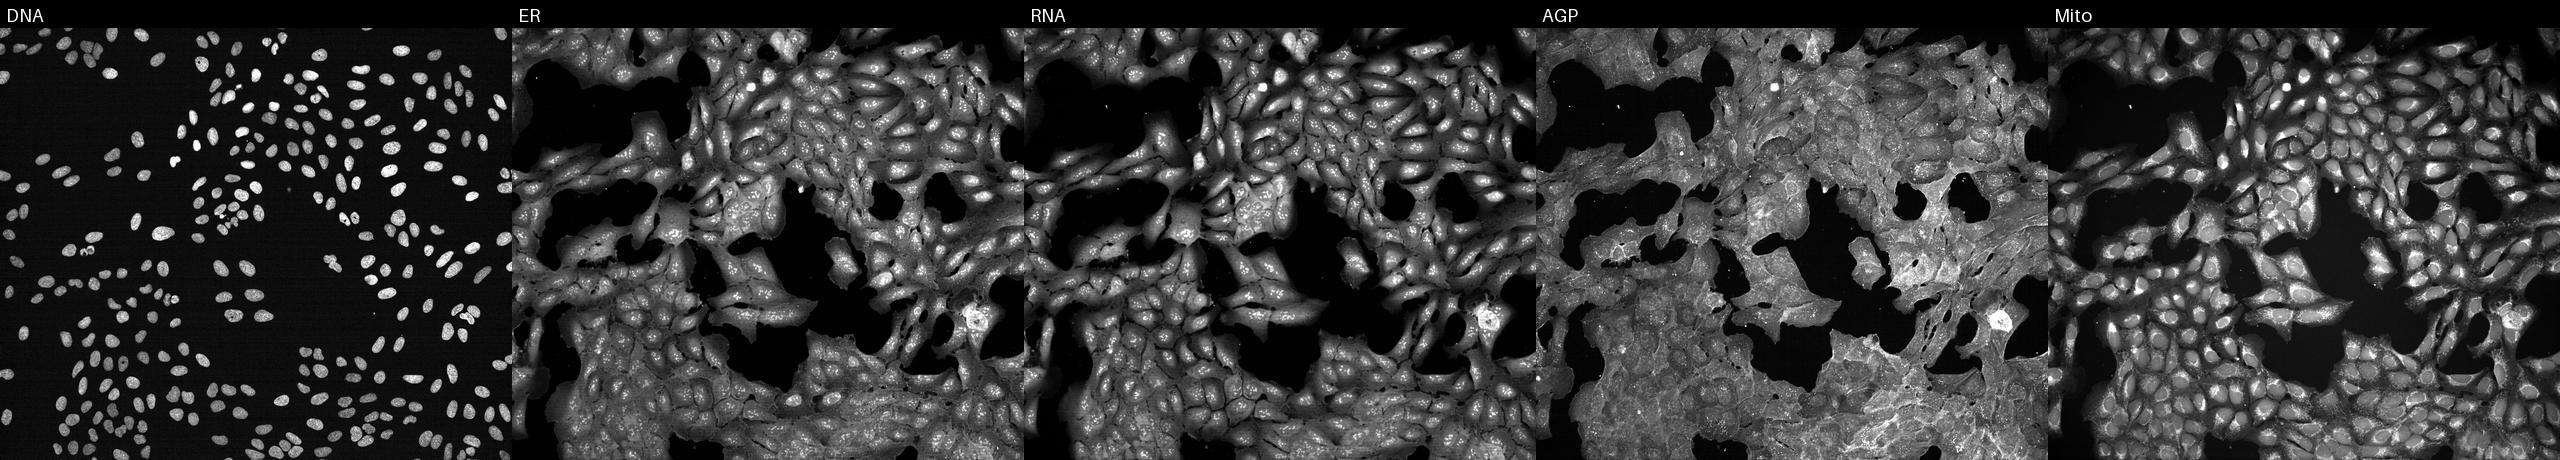
JUMP Cell Painting — TARGET2 plate. U2OS cells treated with a small-molecule compound (InChIKey QXKHYNVANLEOEG-UHFFFAOYSA-N) [SMILES: COc1c2occc2cc2ccc(=O)oc12] (JUMP id JCP2022_076523). The five panels, left to right, show Hoechst 33342, concanavalin A, SYTO 14, phalloidin and WGA, MitoTracker.